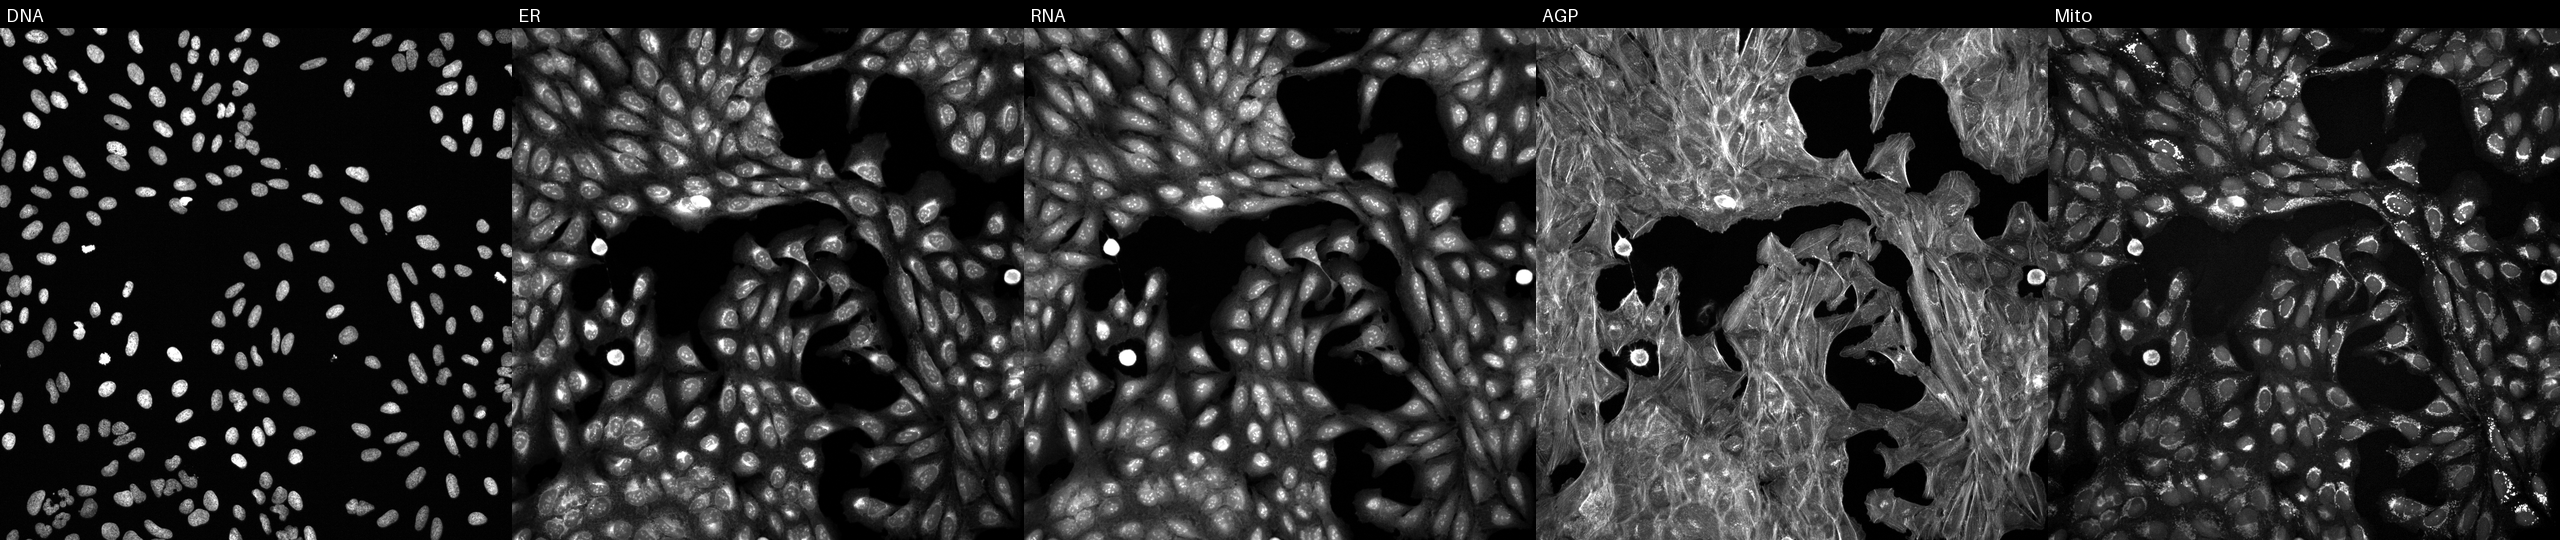
U2OS cells, Cell Painting assay, exposed to a small-molecule compound (InChIKey LDJAKIHUHDCGCN-UHFFFAOYSA-N) (JUMP id JCP2022_048708). Channels (left→right): Hoechst 33342, concanavalin A, SYTO 14, phalloidin and WGA, MitoTracker. Each panel is percentile-stretched 16-bit fluorescence.